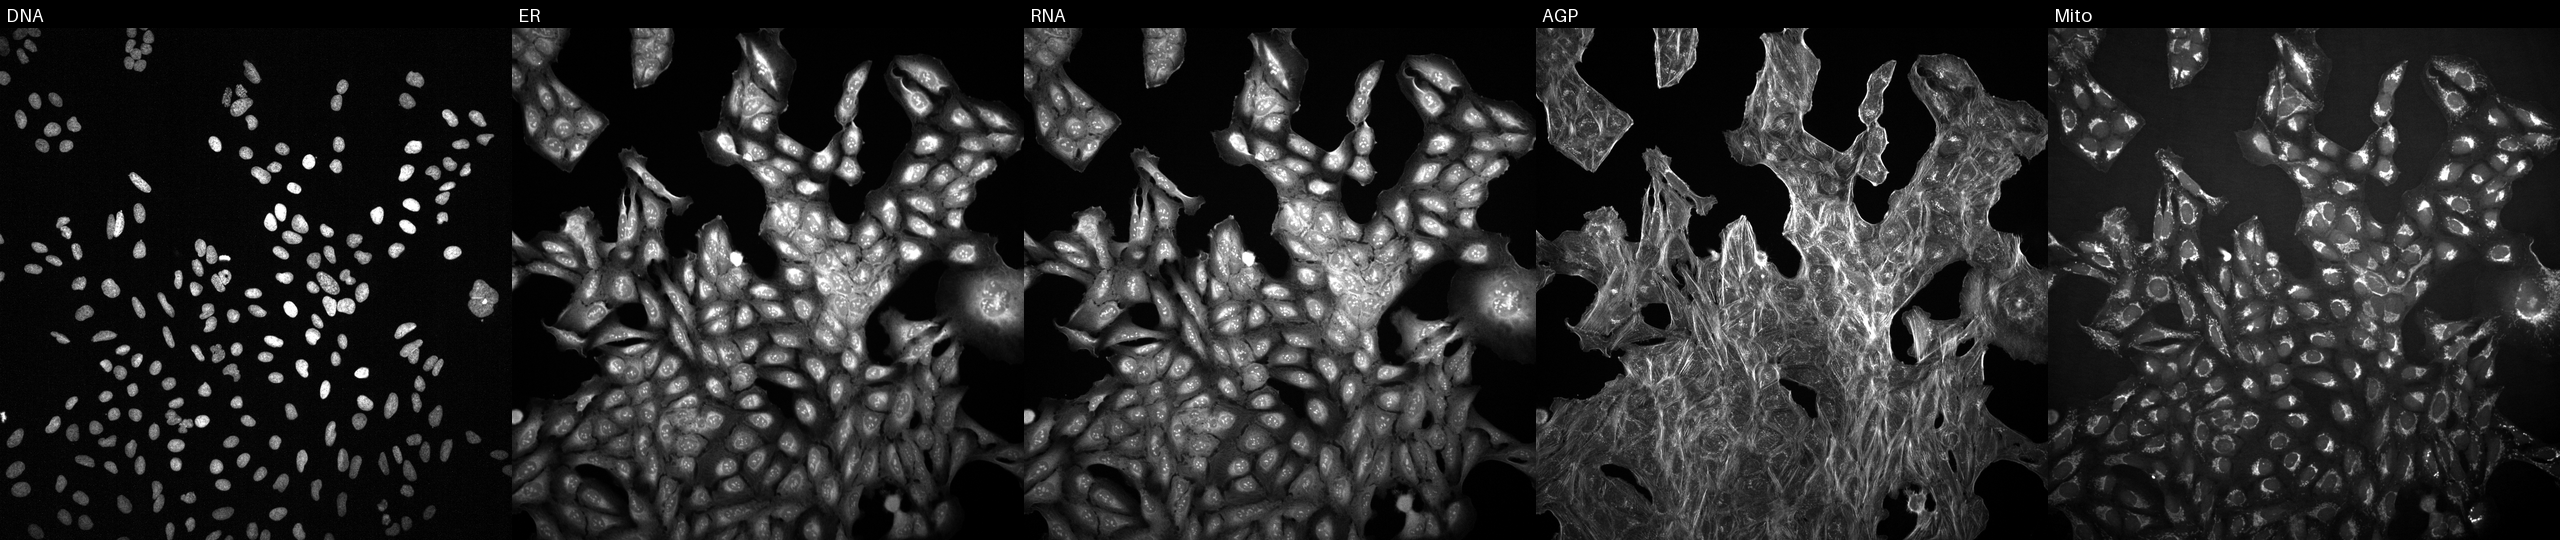
This image strip shows the five Cell Painting channels for a single field of U2OS cells perturbed with a small-molecule compound (InChIKey PIWKPBJCKXDKJR-UHFFFAOYSA-N). The five panels, left to right, show DNA, ER, RNA, AGP, and Mito.